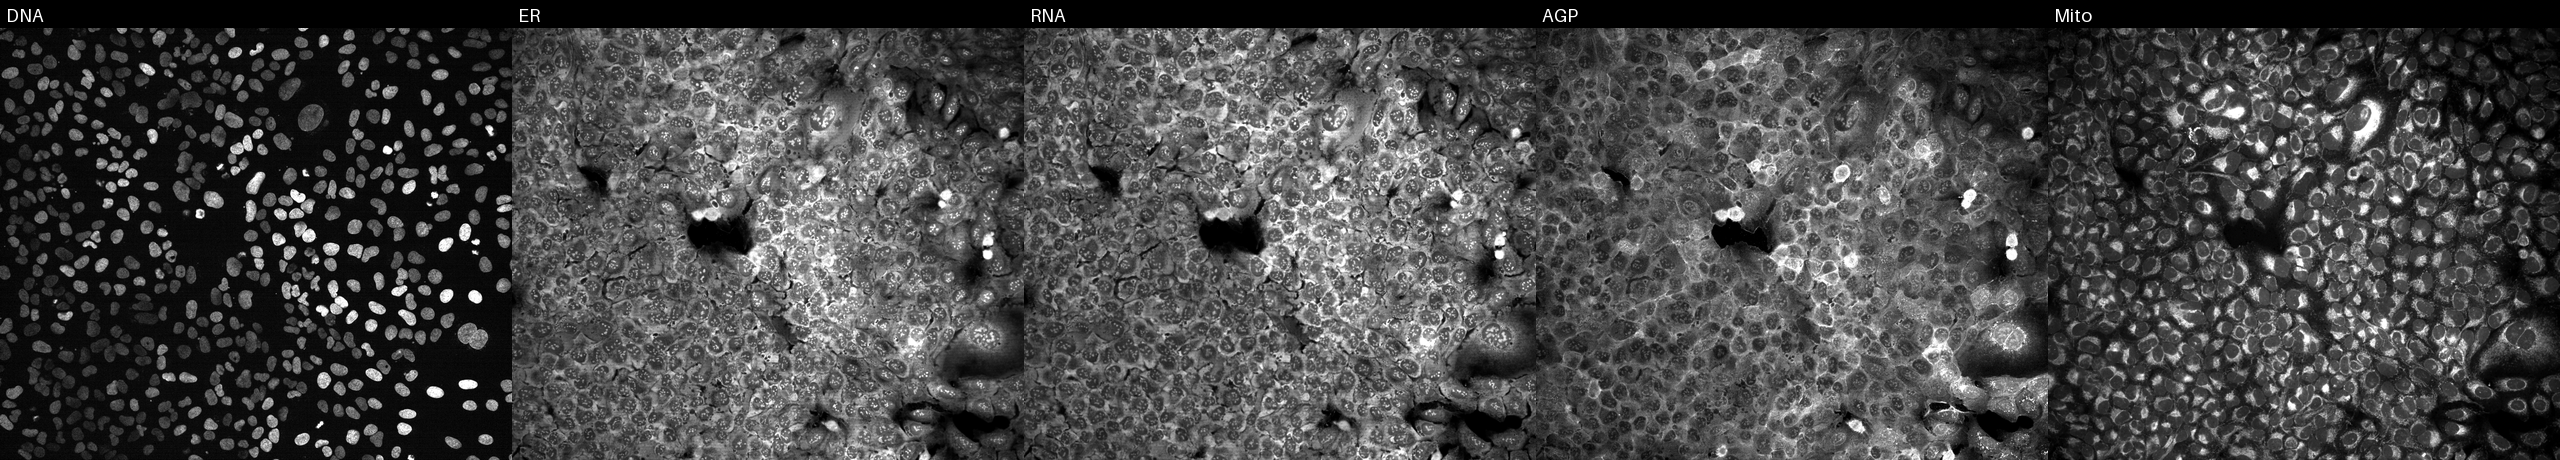
High-content fluorescence microscopy (Cell Painting). Cell line: U2OS. Perturbation: CRISPR-edited to disrupt GJB3. Panels show, left to right, DNA (nuclei); ER (endoplasmic reticulum); RNA (nucleoli and cytoplasmic RNA); AGP (actin cytoskeleton, Golgi, and plasma membrane); Mito (mitochondria).